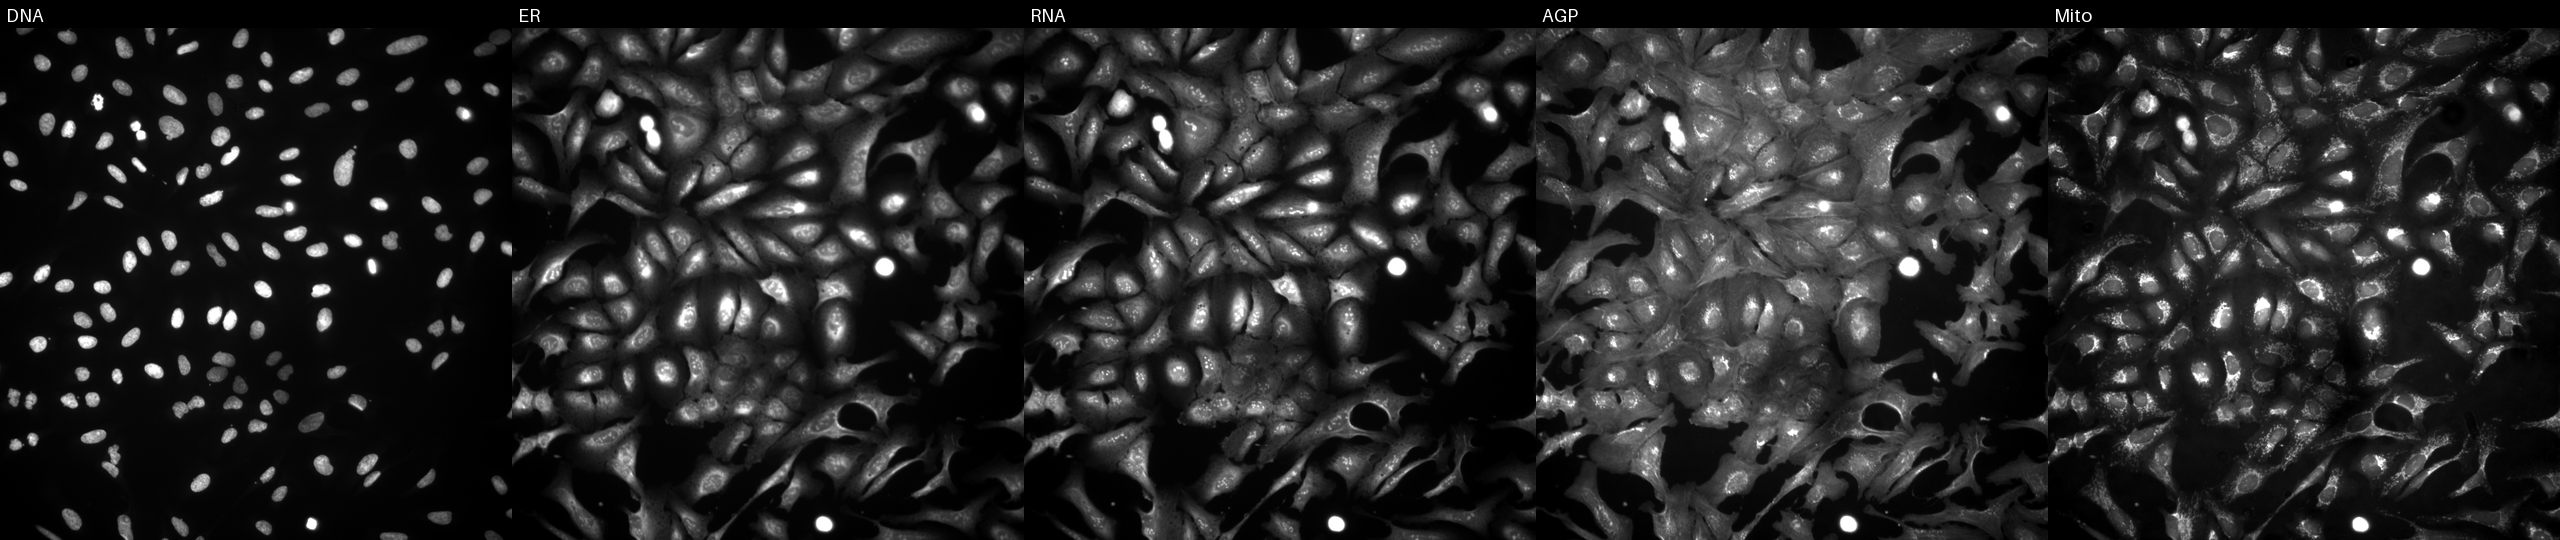
JUMP Cell Painting — ORF plate. U2OS cells with ROCK2 overexpressed (ORF) (JUMP id JCP2022_910606). From left to right: DNA, ER, RNA, AGP, and Mito.